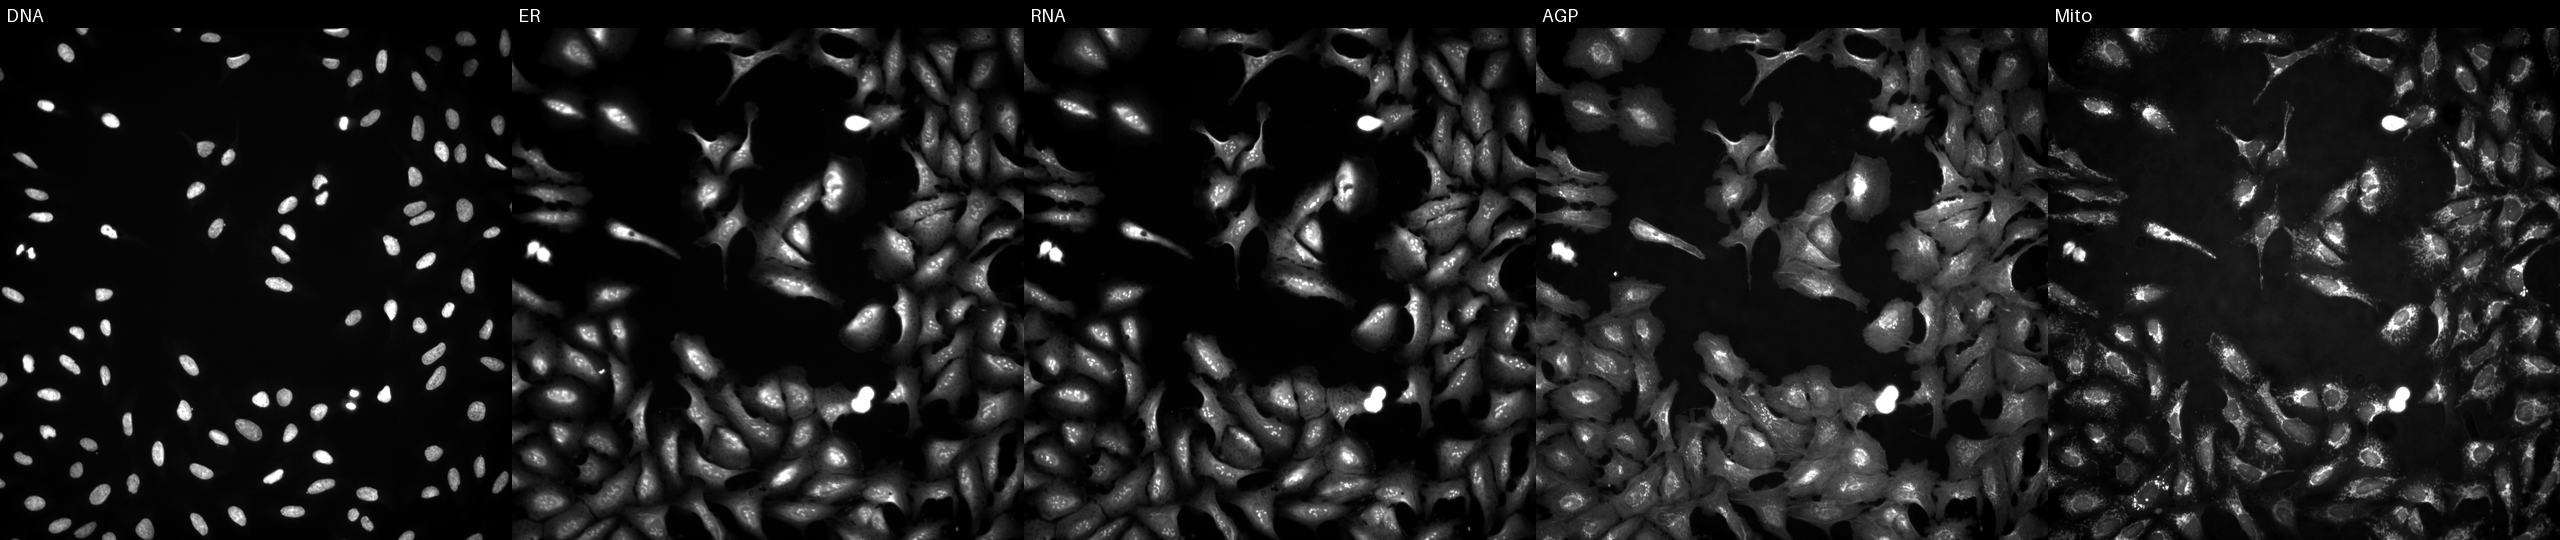
JUMP Cell Painting — ORF plate. U2OS cells transduced with an ORF construct for ZSCAN5A. The five panels, left to right, show DNA (nuclei); ER (endoplasmic reticulum); RNA (nucleoli and cytoplasmic RNA); AGP (actin cytoskeleton, Golgi, and plasma membrane); Mito (mitochondria).